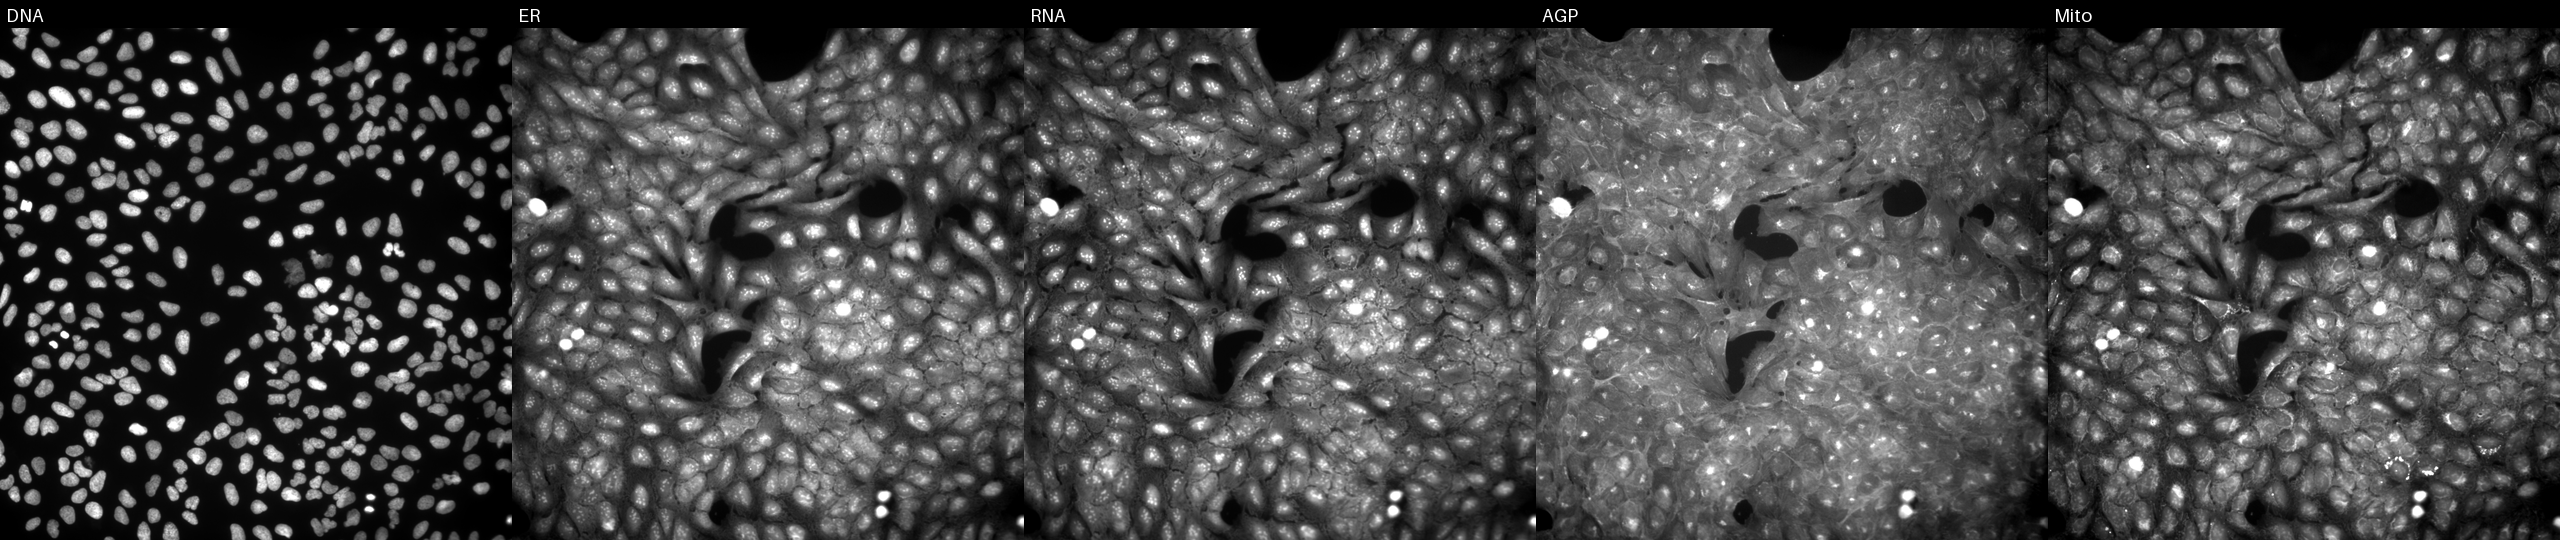
This image strip shows the five Cell Painting channels for a single field of U2OS cells treated with a small-molecule compound (InChIKey IGUGITXZXOZVEI-UHFFFAOYSA-N). Panels show, left to right, DNA (nuclei); ER (endoplasmic reticulum); RNA (nucleoli and cytoplasmic RNA); AGP (actin cytoskeleton, Golgi, and plasma membrane); Mito (mitochondria). Source 9, plate GR00003381, well Y28.